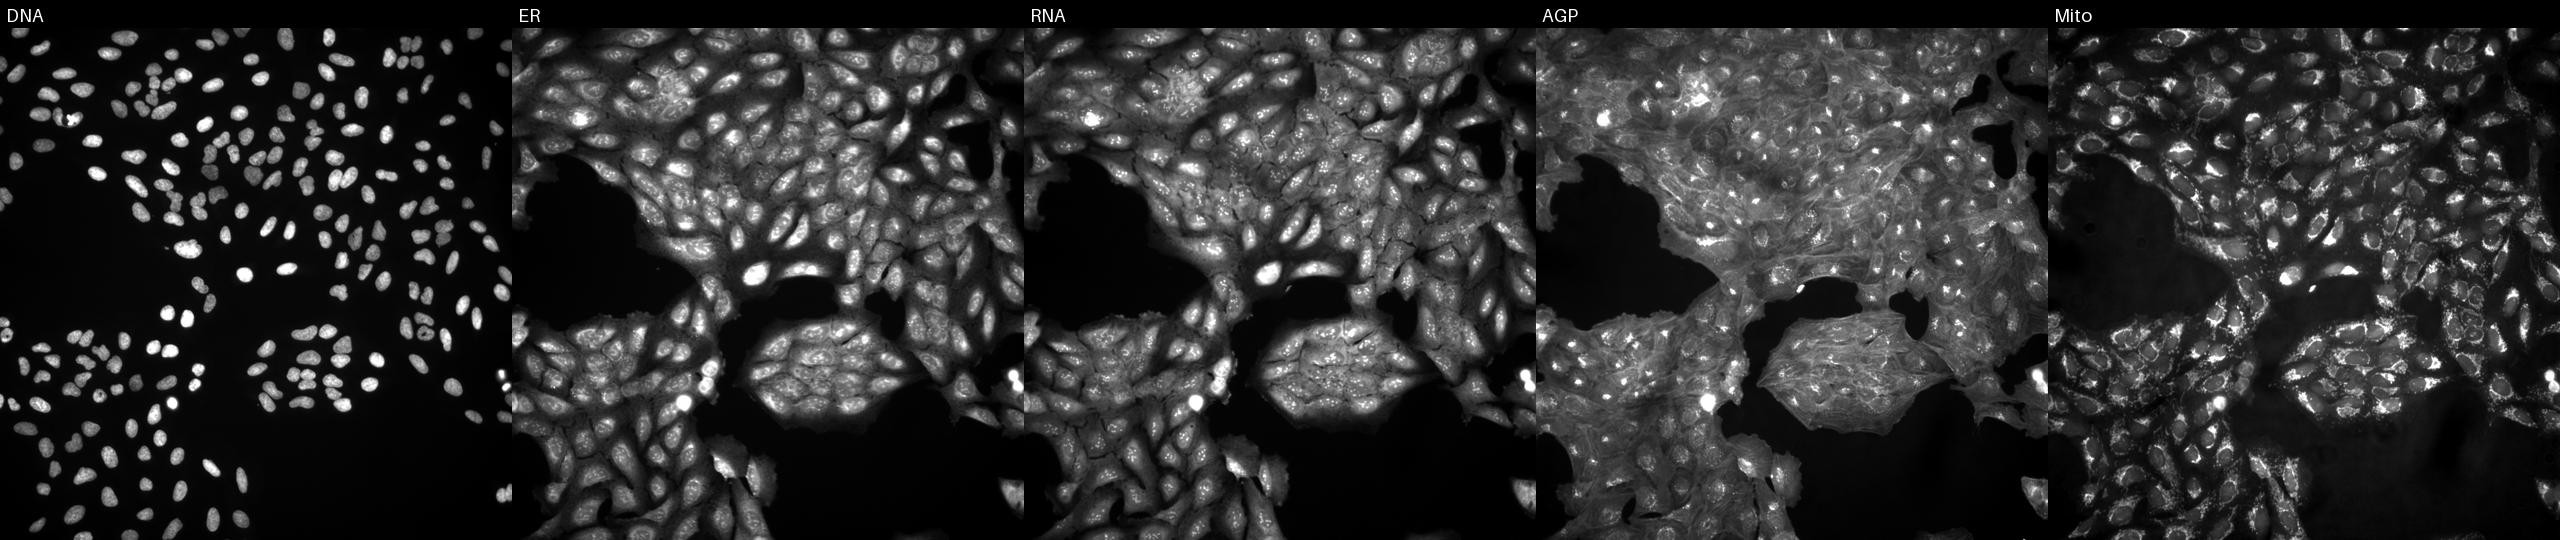
U2OS cells, Cell Painting assay, in an empty control well (no perturbation). The five panels, left to right, show Hoechst 33342, concanavalin A, SYTO 14, phalloidin and WGA, MitoTracker. Each panel is percentile-stretched 16-bit fluorescence.